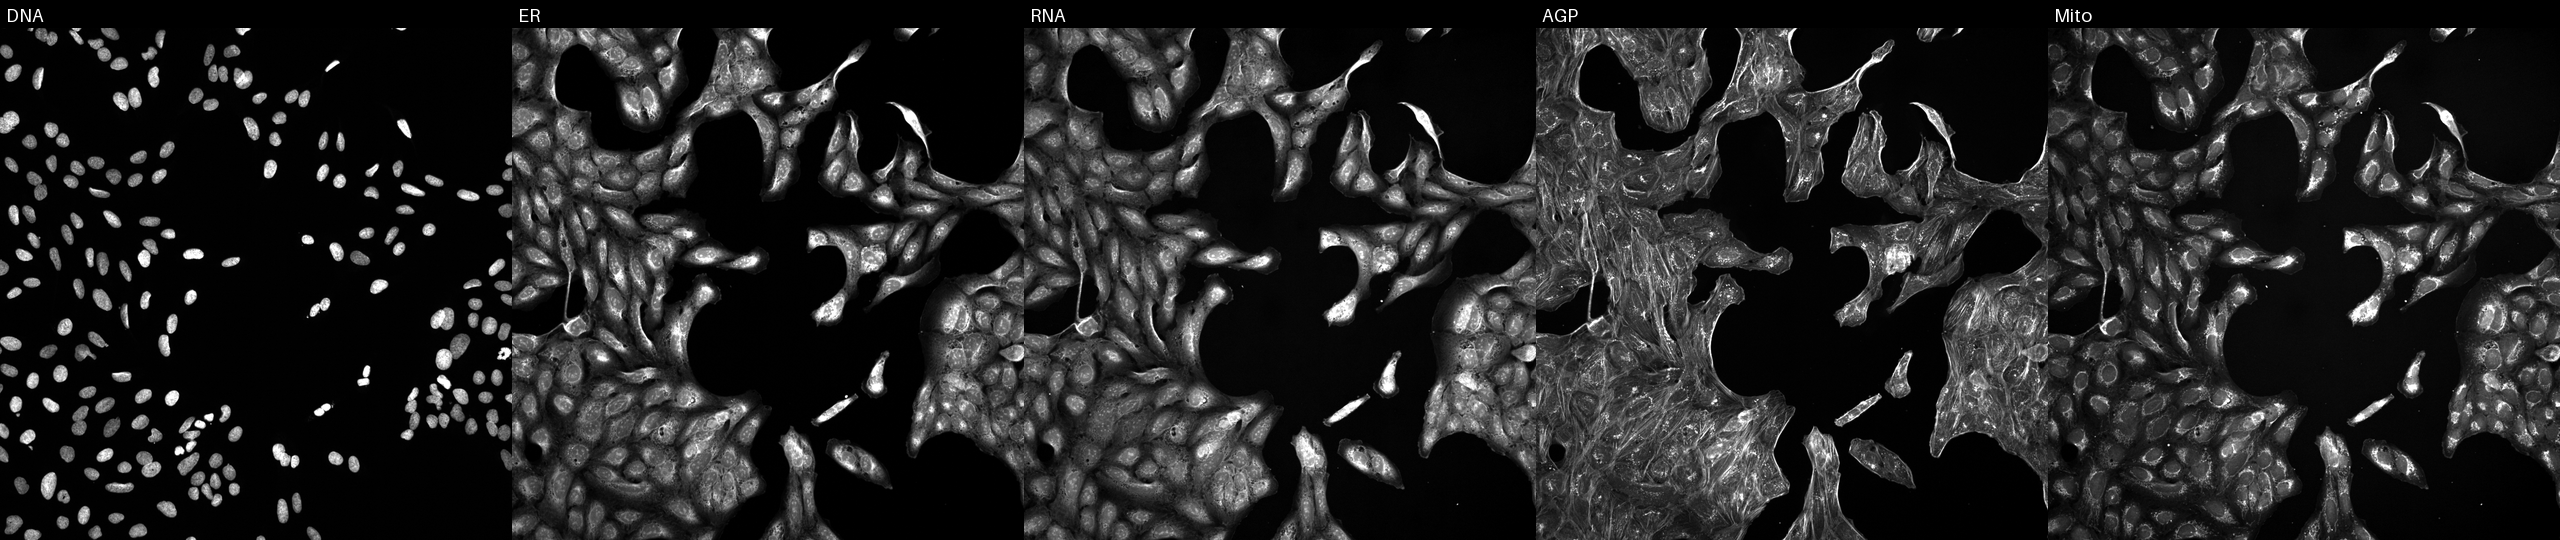
JUMP Cell Painting — TARGET2 plate. U2OS cells exposed to a small-molecule compound (InChIKey KUUJEXLRLIPQQJ-UHFFFAOYSA-N) (JUMP id JCP2022_047143). Channels (left→right): Hoechst 33342, concanavalin A, SYTO 14, phalloidin and WGA, MitoTracker. Source 5, plate ACPJUM051, well K04.